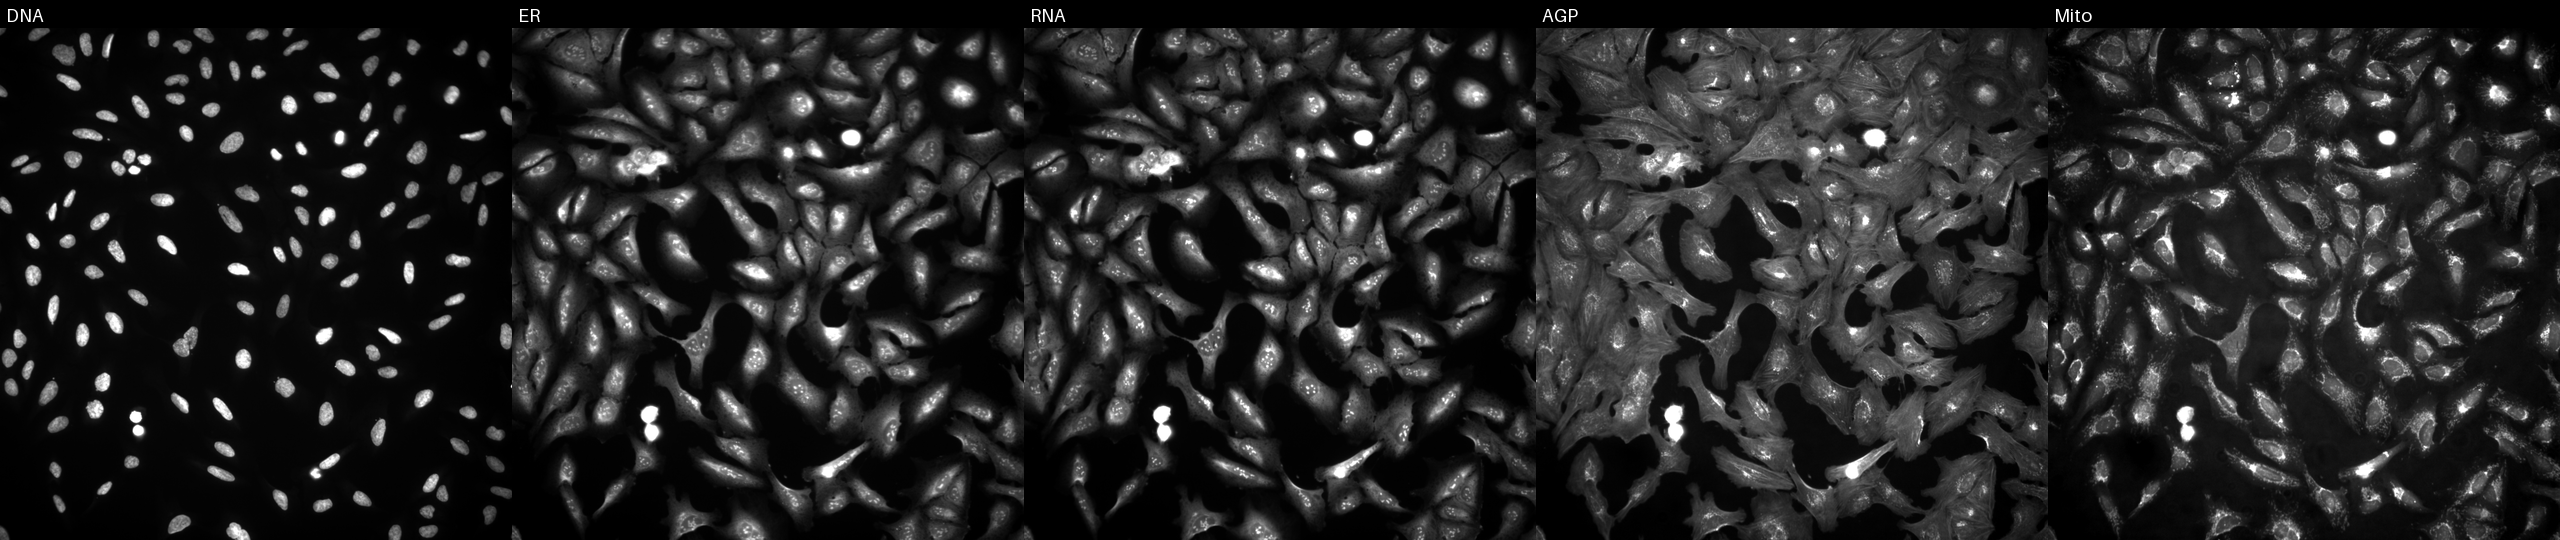
This image strip shows the five Cell Painting channels for a single field of U2OS cells transduced with an ORF construct for PSMB7 (JUMP id JCP2022_906365). Panels show, left to right, Hoechst 33342, concanavalin A, SYTO 14, phalloidin and WGA, MitoTracker. Source 4, plate BR00124784, well E14.